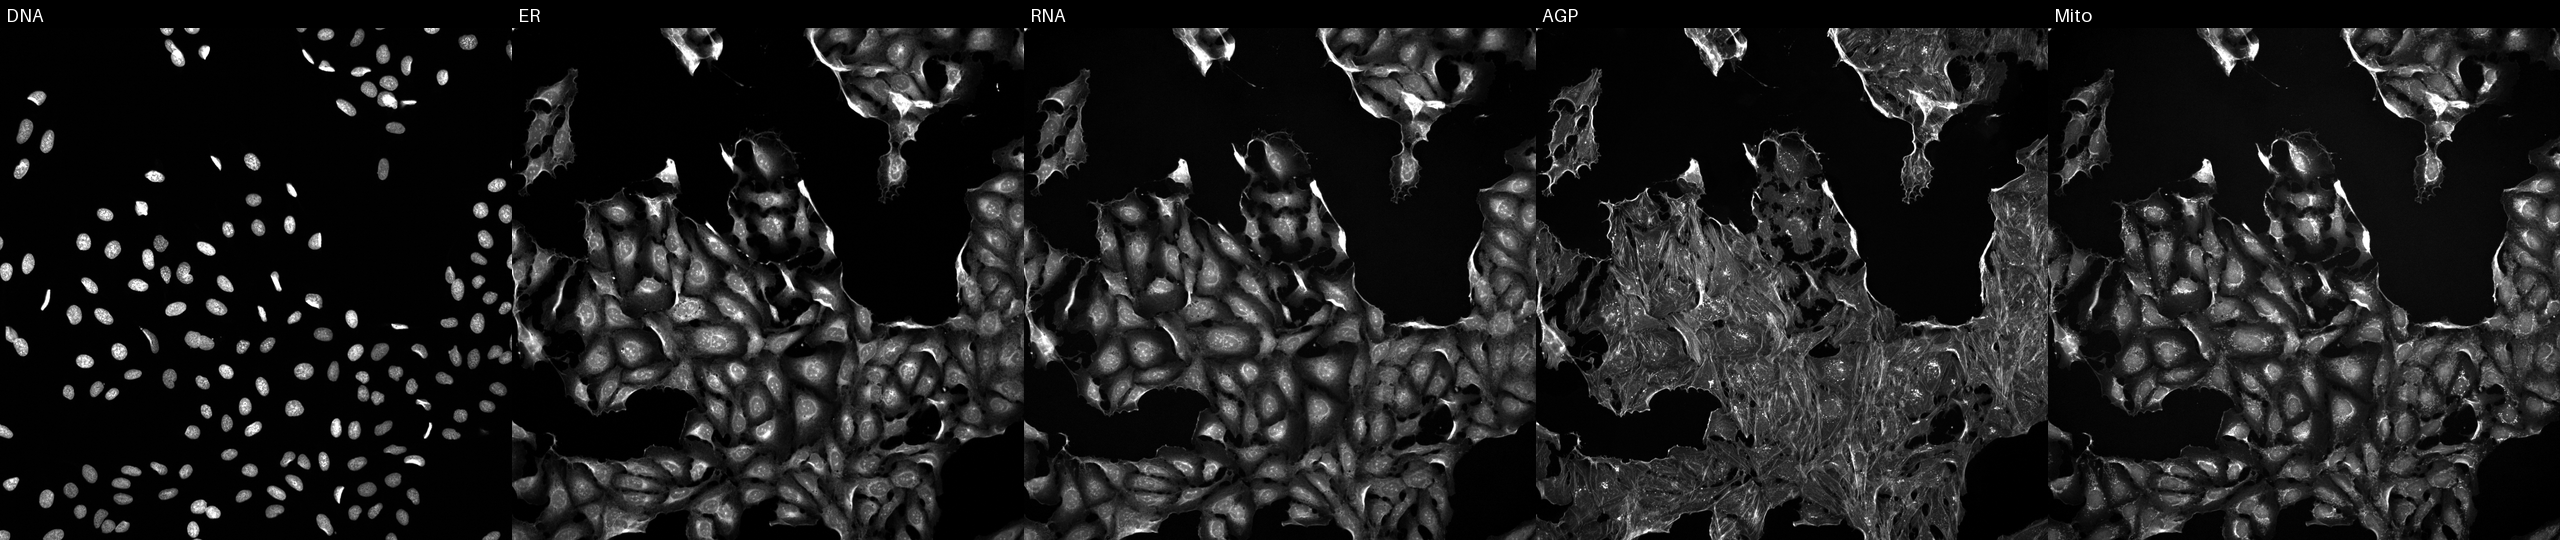
High-content fluorescence microscopy (Cell Painting). Cell line: U2OS. Perturbation: exposed to the positive-control compound FK-866 (JUMP id JCP2022_046054). The five panels, left to right, show DNA (nuclei); ER (endoplasmic reticulum); RNA (nucleoli and cytoplasmic RNA); AGP (actin cytoskeleton, Golgi, and plasma membrane); Mito (mitochondria). Source 5, plate ACPJUM012, well H04.